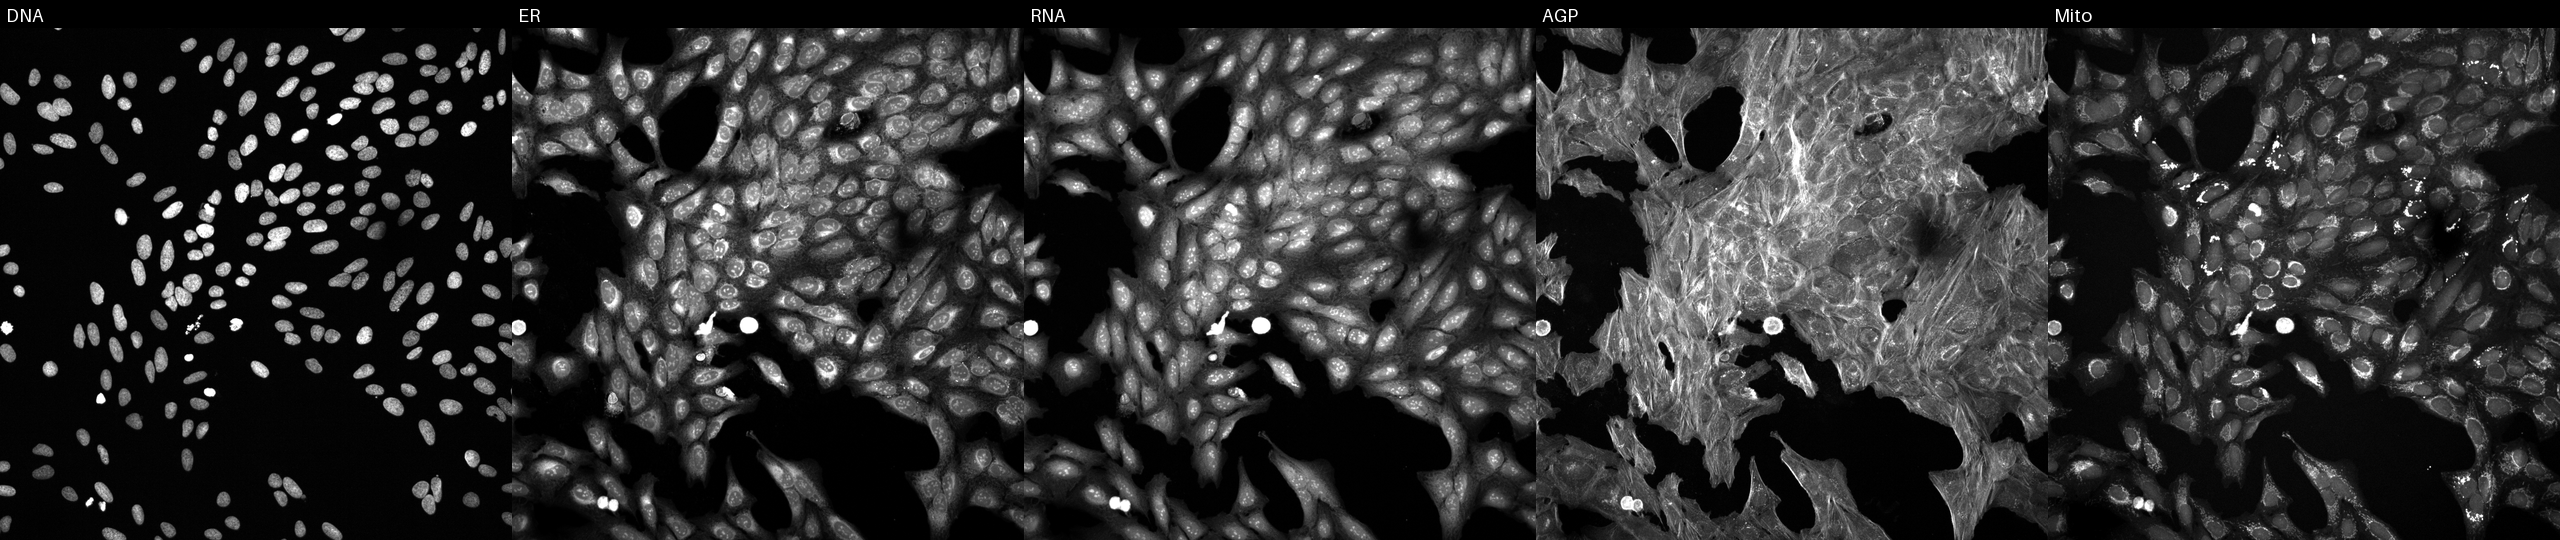
This image strip shows the five Cell Painting channels for a single field of U2OS cells exposed to a small-molecule compound. From left to right: DNA (nuclei); ER (endoplasmic reticulum); RNA (nucleoli and cytoplasmic RNA); AGP (actin cytoskeleton, Golgi, and plasma membrane); Mito (mitochondria). Source 6, plate 110000294901, well N04.